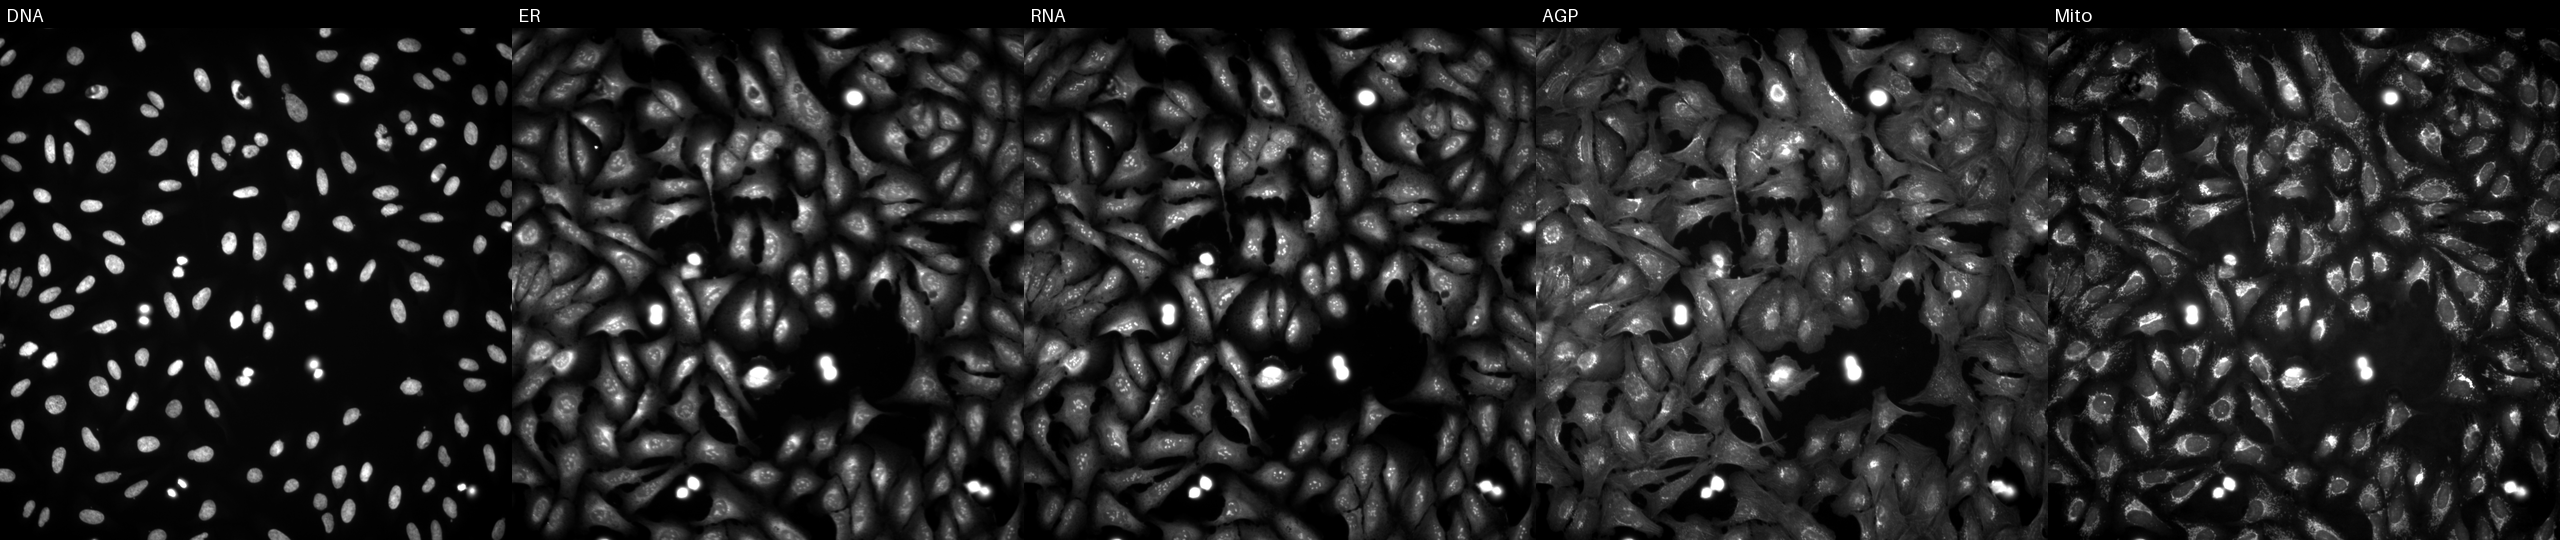
High-content fluorescence microscopy (Cell Painting). Cell line: U2OS. Perturbation: transduced with an ORF construct for LINC00312. Channels (left→right): Hoechst 33342, concanavalin A, SYTO 14, phalloidin and WGA, MitoTracker.